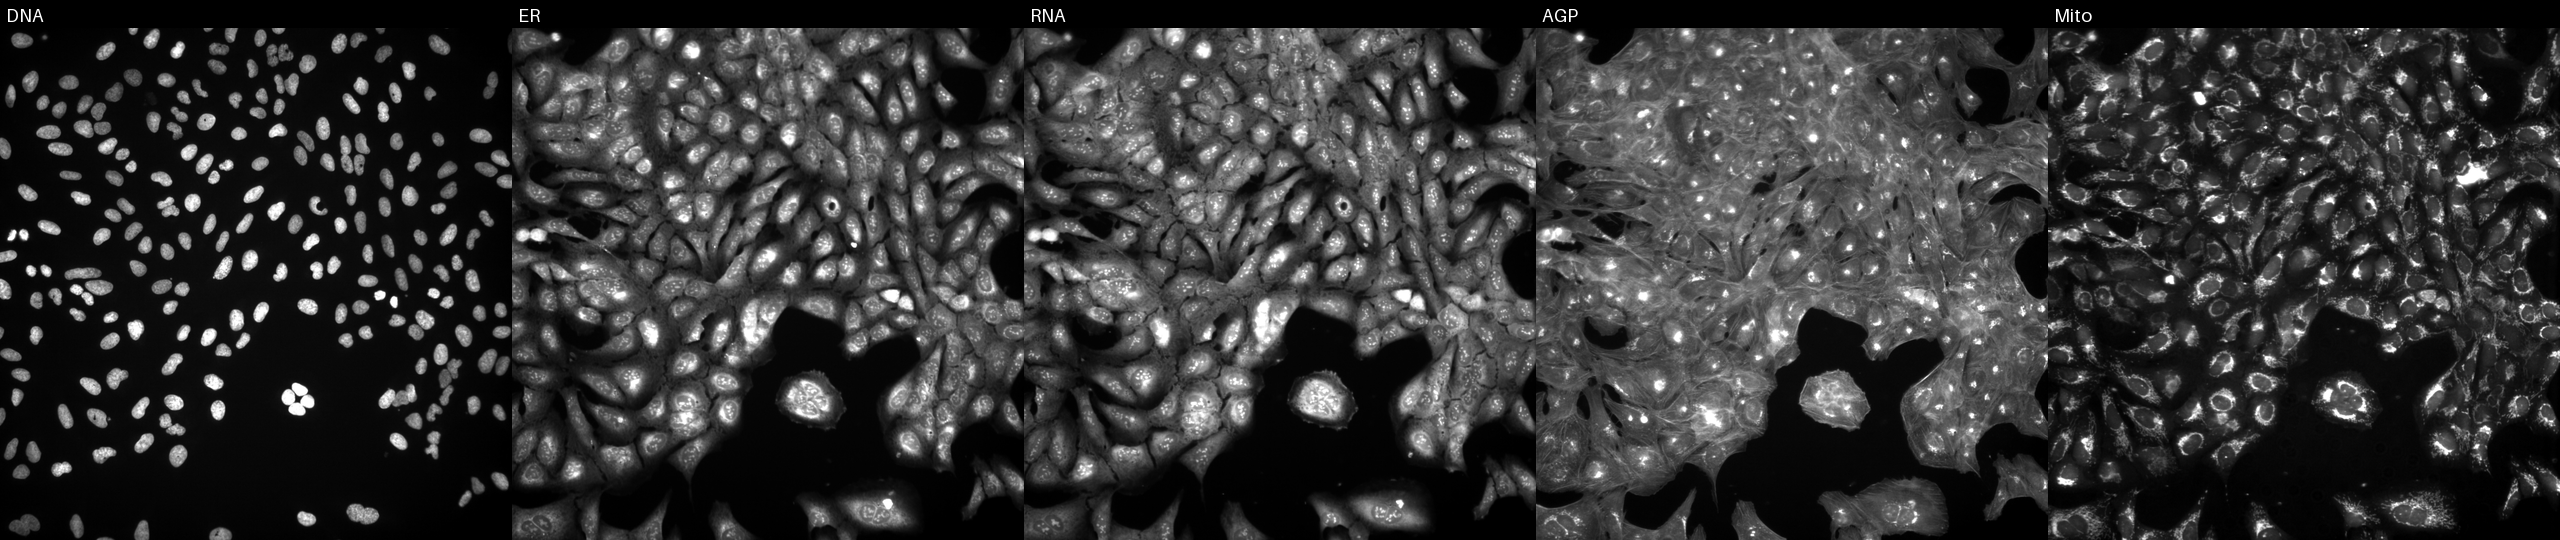
Five-channel Cell Painting image of U2OS cells treated with DMSO vehicle only (negative control). Channels (left→right): DNA (nuclei); ER (endoplasmic reticulum); RNA (nucleoli and cytoplasmic RNA); AGP (actin cytoskeleton, Golgi, and plasma membrane); Mito (mitochondria). Source 3, plate JCPQC052, well K07.